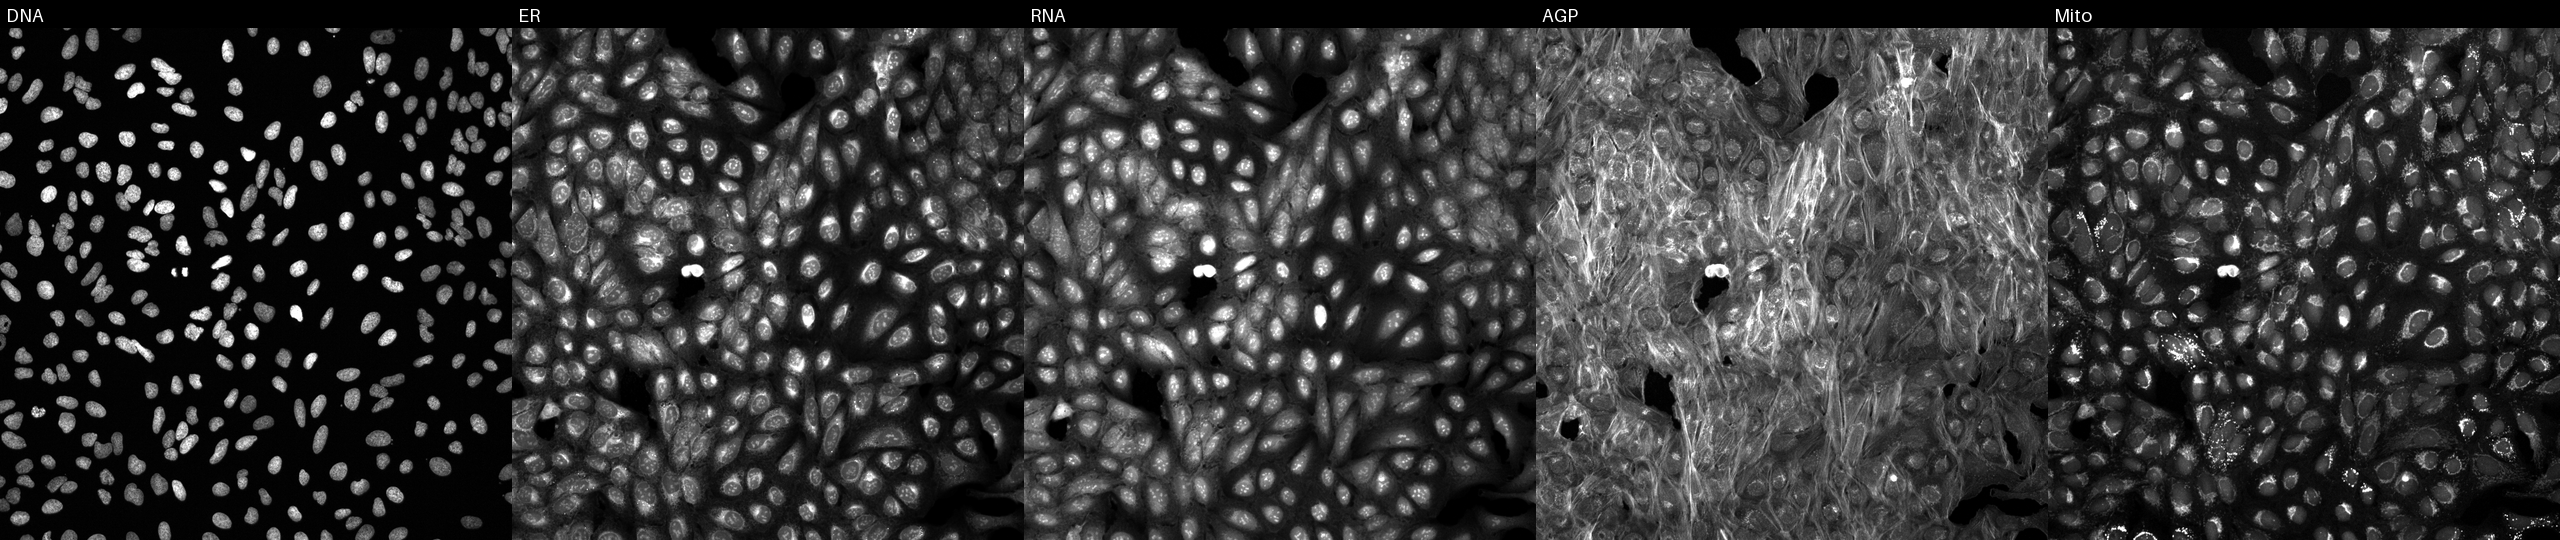
High-content fluorescence microscopy (Cell Painting). Cell line: U2OS. Perturbation: exposed to DMSO alone as a negative control (JUMP id JCP2022_033924). From left to right: Hoechst 33342, concanavalin A, SYTO 14, phalloidin and WGA, MitoTracker.